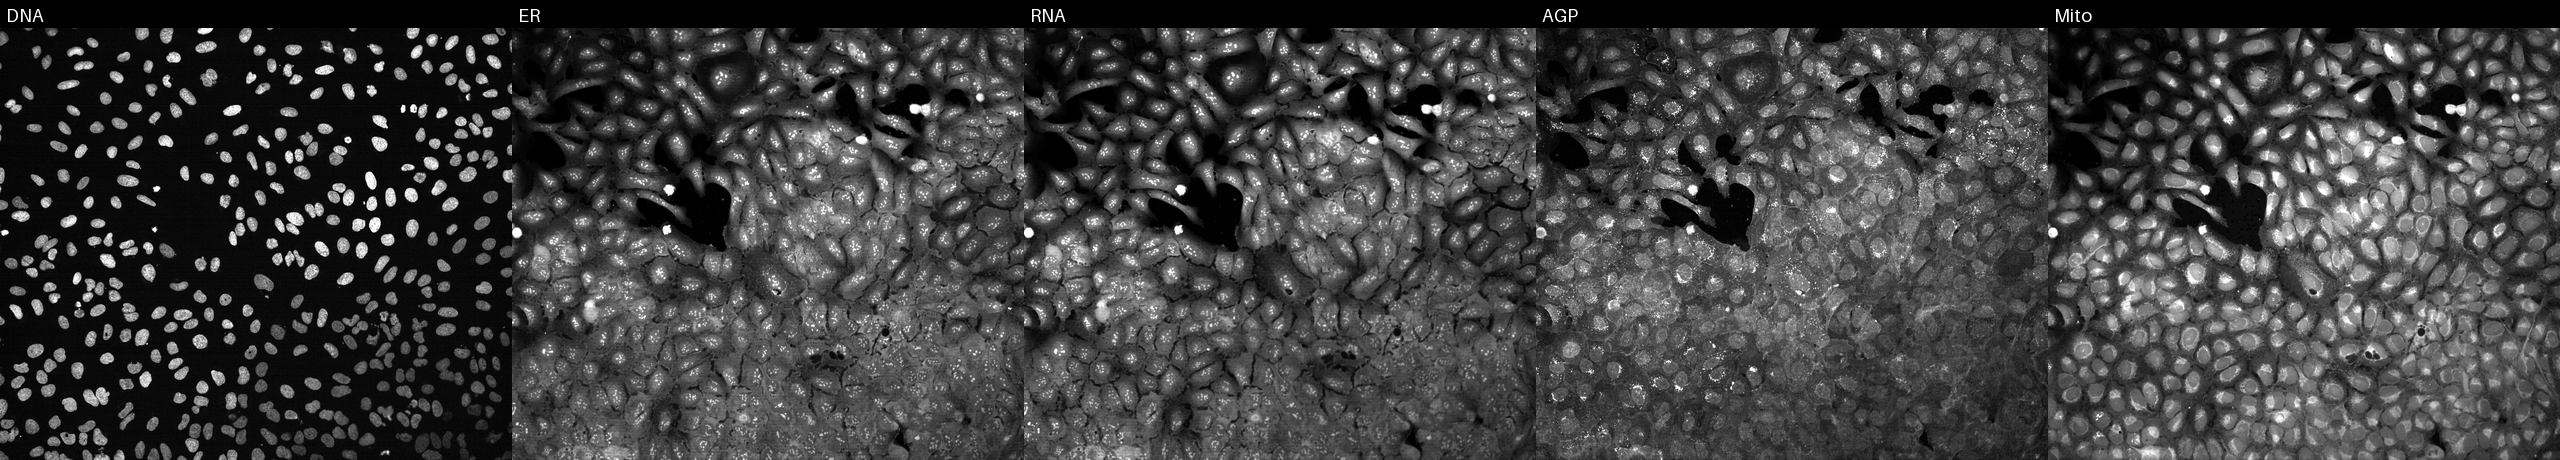
From left to right: DNA (nuclei); ER (endoplasmic reticulum); RNA (nucleoli and cytoplasmic RNA); AGP (actin cytoskeleton, Golgi, and plasma membrane); Mito (mitochondria). U2OS osteosarcoma cells CRISPR-edited to disrupt ELOVL6. Cell Painting assay, JUMP-CP dataset. Source 13, plate CP-CC9-R1-01, well L19.